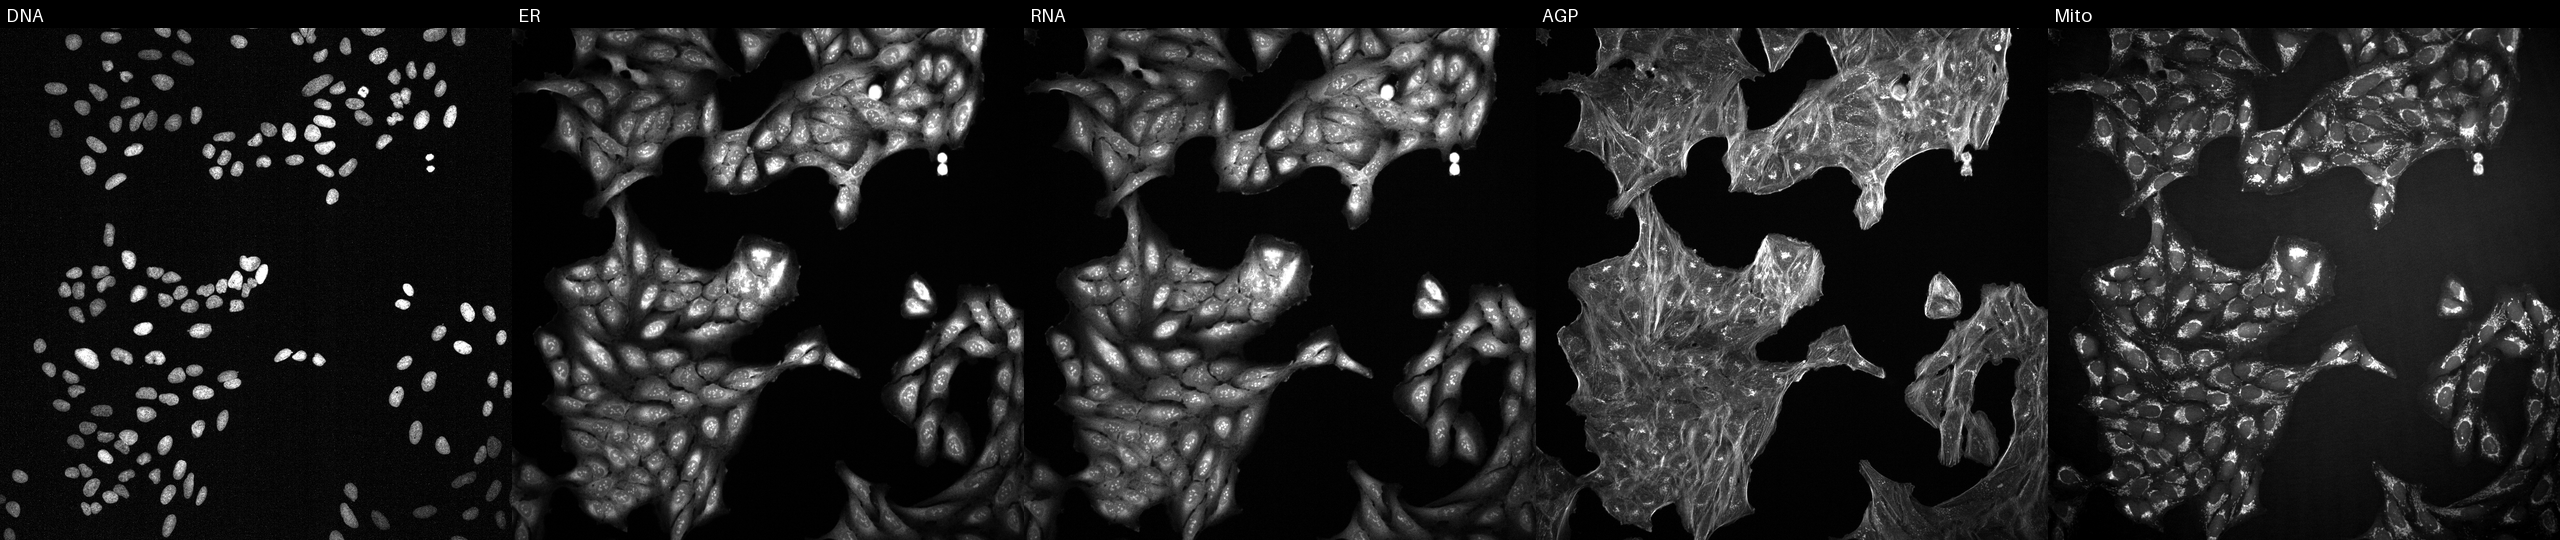
JUMP Cell Painting — TARGET2 plate. U2OS cells perturbed with a small-molecule compound (InChIKey MFDFERRIHVXMIY-UHFFFAOYSA-N) (JUMP id JCP2022_053734). Channels (left→right): DNA (nuclei); ER (endoplasmic reticulum); RNA (nucleoli and cytoplasmic RNA); AGP (actin cytoskeleton, Golgi, and plasma membrane); Mito (mitochondria).